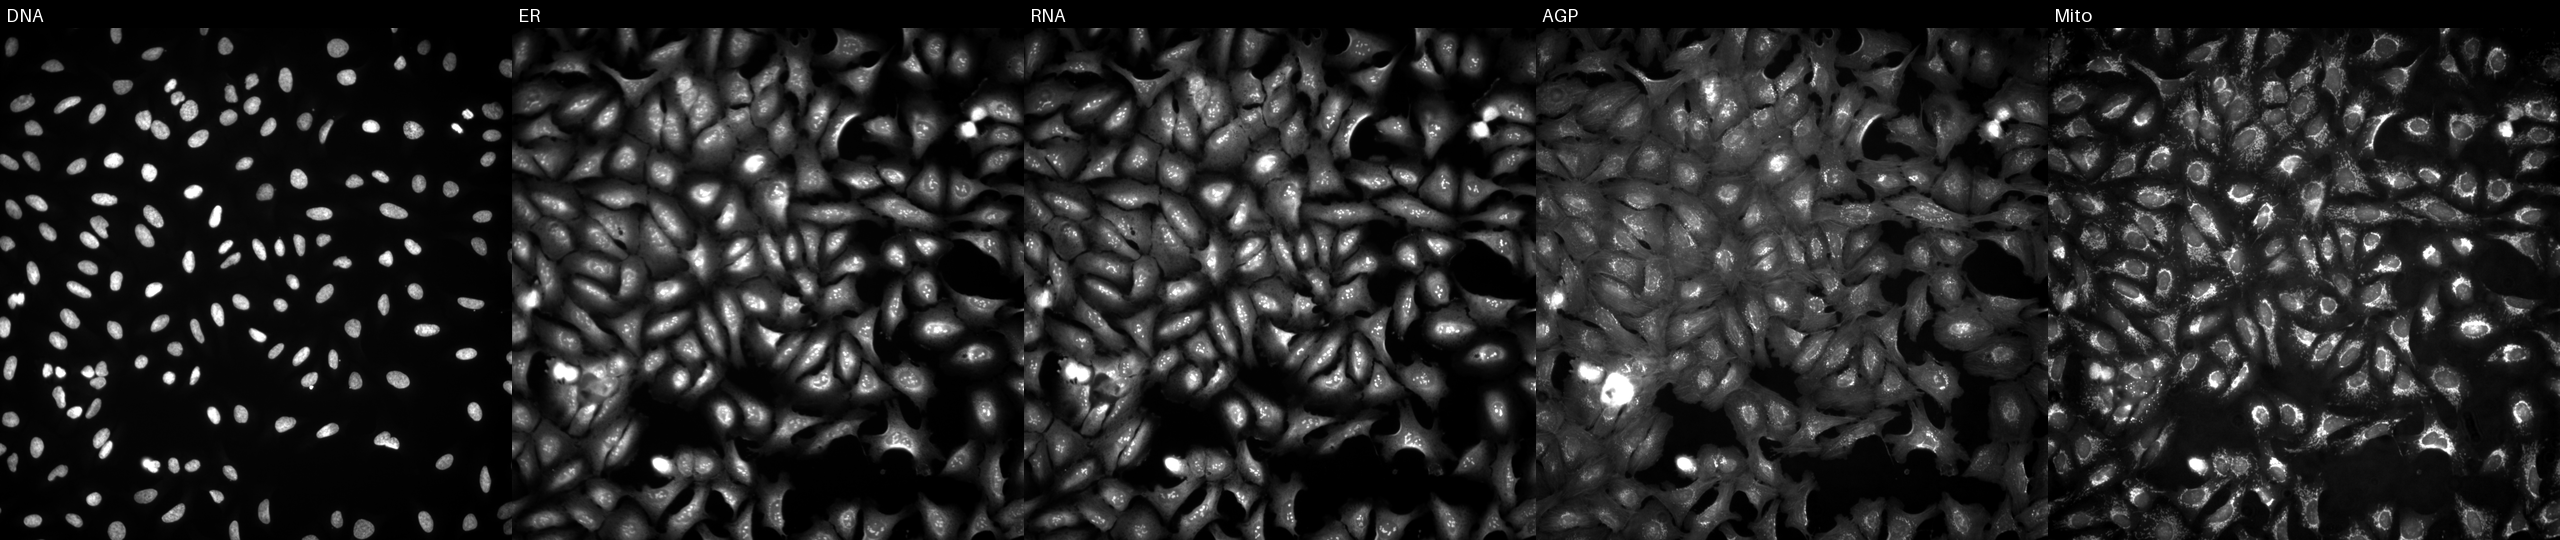
Five-channel Cell Painting image of U2OS cells transduced with an ORF construct for MRPL54. Channels (left→right): DNA, ER, RNA, AGP, and Mito. Source 4, plate BR00124787, well F03.